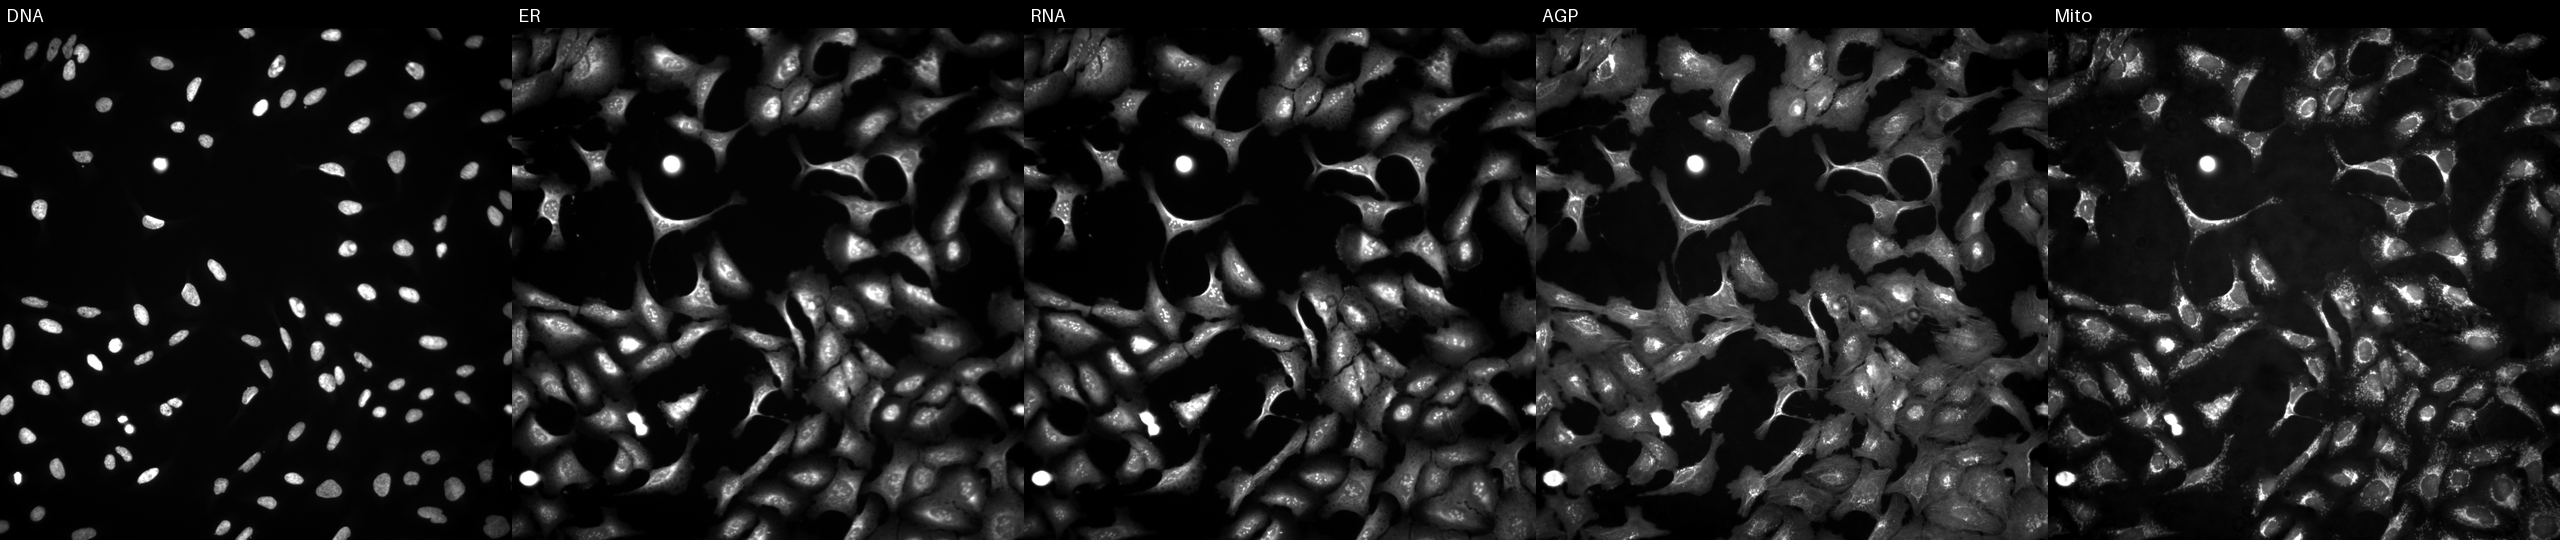
High-content fluorescence microscopy (Cell Painting). Cell line: U2OS. Perturbation: overexpressing TRIP6 via ORF transduction (JUMP id JCP2022_910445). From left to right: DNA (nuclei); ER (endoplasmic reticulum); RNA (nucleoli and cytoplasmic RNA); AGP (actin cytoskeleton, Golgi, and plasma membrane); Mito (mitochondria).